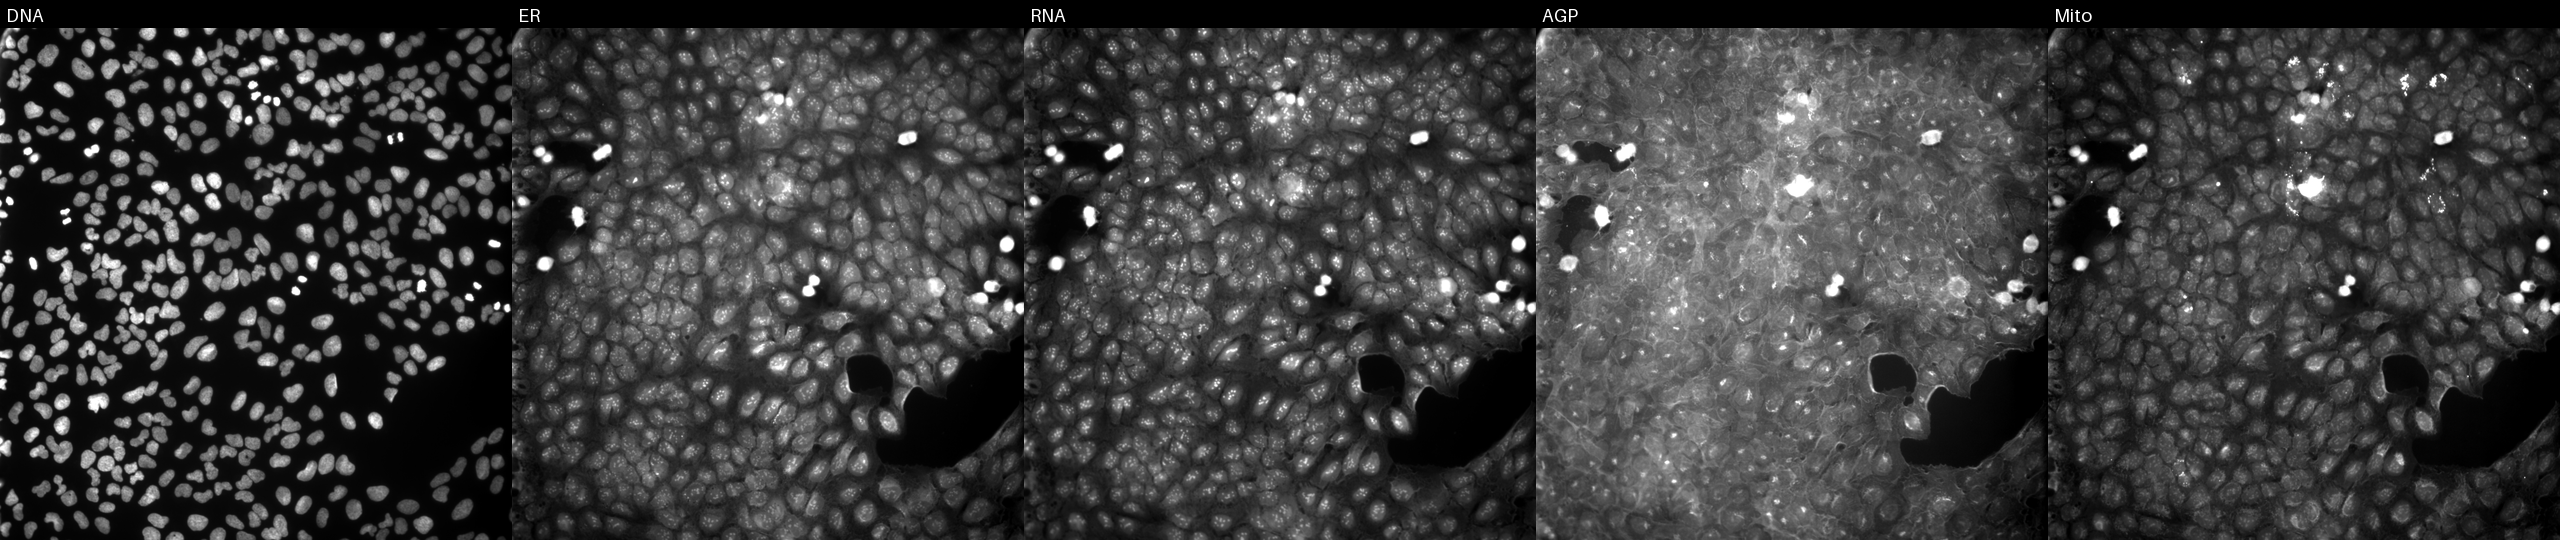
This image strip shows the five Cell Painting channels for a single field of U2OS cells treated with a small-molecule compound (InChIKey RRGWYJLNLPOGGR-UHFFFAOYSA-N) [SMILES: CC(=O)Nc1ccc(OC(=O)C(CCS(C)(=O)=O)N2C(=O)c3ccccc3C2=O)cc1]. Panels show, left to right, DNA (nuclei); ER (endoplasmic reticulum); RNA (nucleoli and cytoplasmic RNA); AGP (actin cytoskeleton, Golgi, and plasma membrane); Mito (mitochondria).